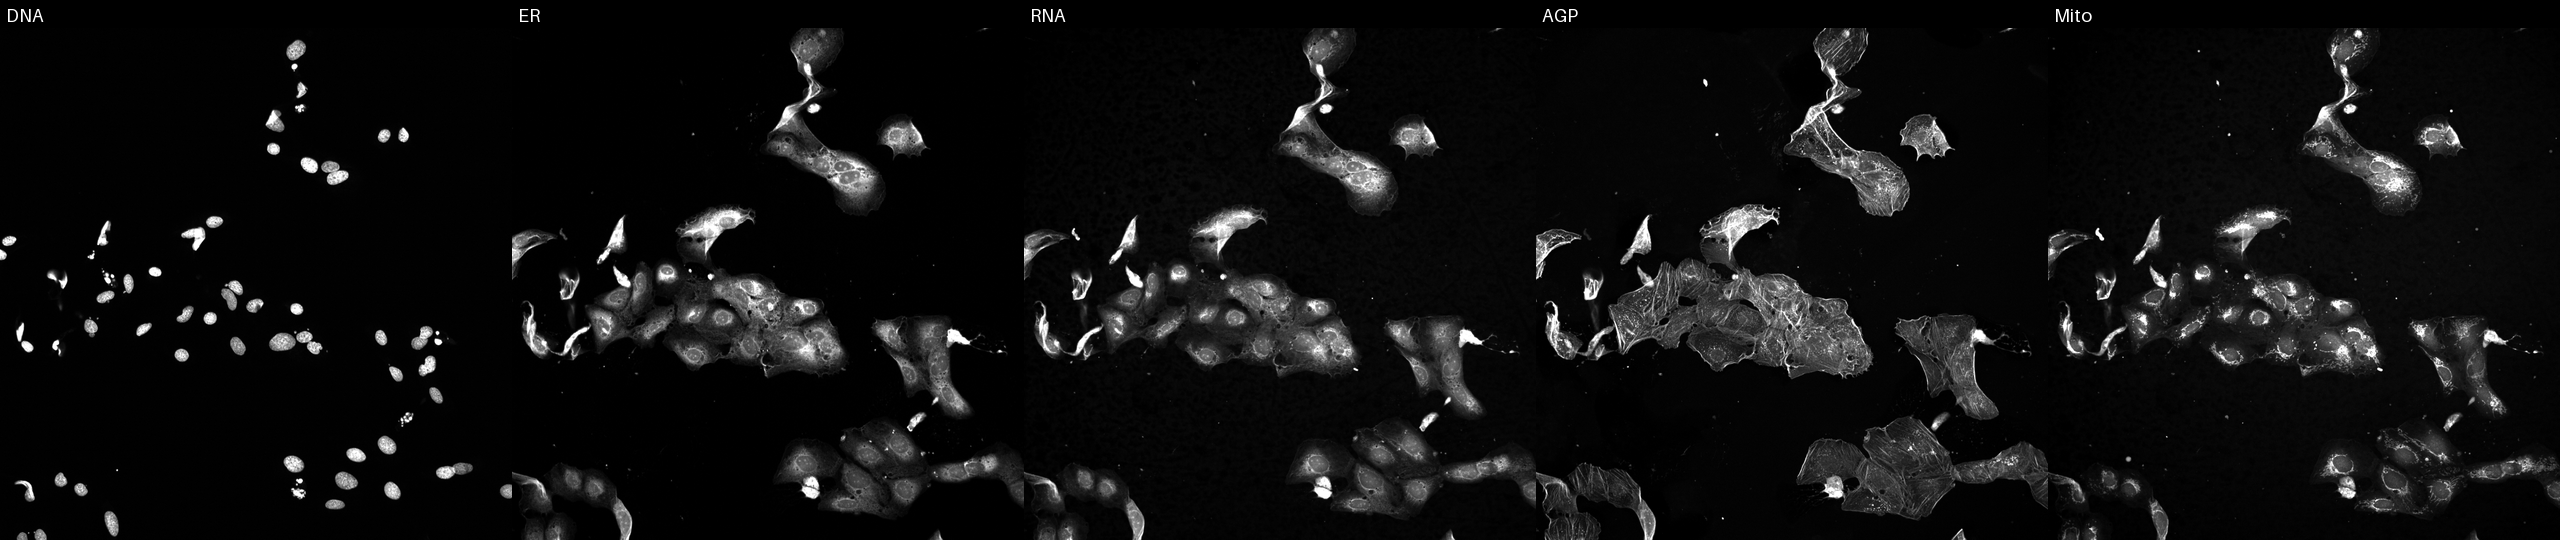
U2OS cells, Cell Painting assay, treated with a small-molecule compound (InChIKey RVAQIUULWULRNW-UHFFFAOYSA-N). From left to right: Hoechst 33342, concanavalin A, SYTO 14, phalloidin and WGA, MitoTracker. Each panel is percentile-stretched 16-bit fluorescence.